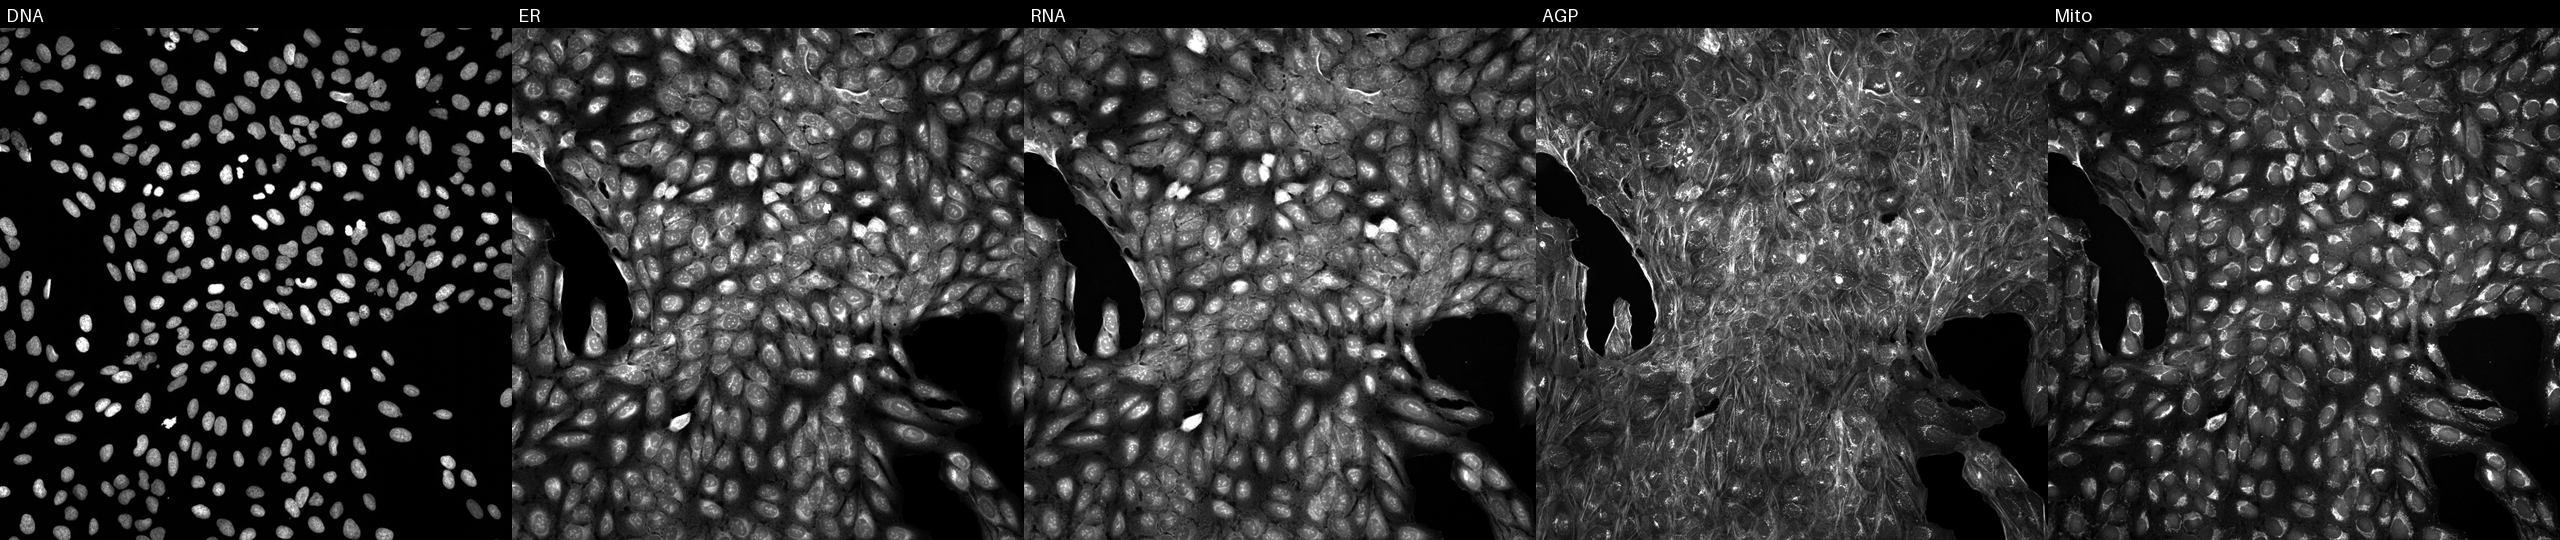
This image strip shows the five Cell Painting channels for a single field of U2OS cells treated with DMSO vehicle only (negative control) (JUMP id JCP2022_033924). Channels (left→right): DNA (nuclei); ER (endoplasmic reticulum); RNA (nucleoli and cytoplasmic RNA); AGP (actin cytoskeleton, Golgi, and plasma membrane); Mito (mitochondria). Source 5, plate ACPJUM051, well D18.